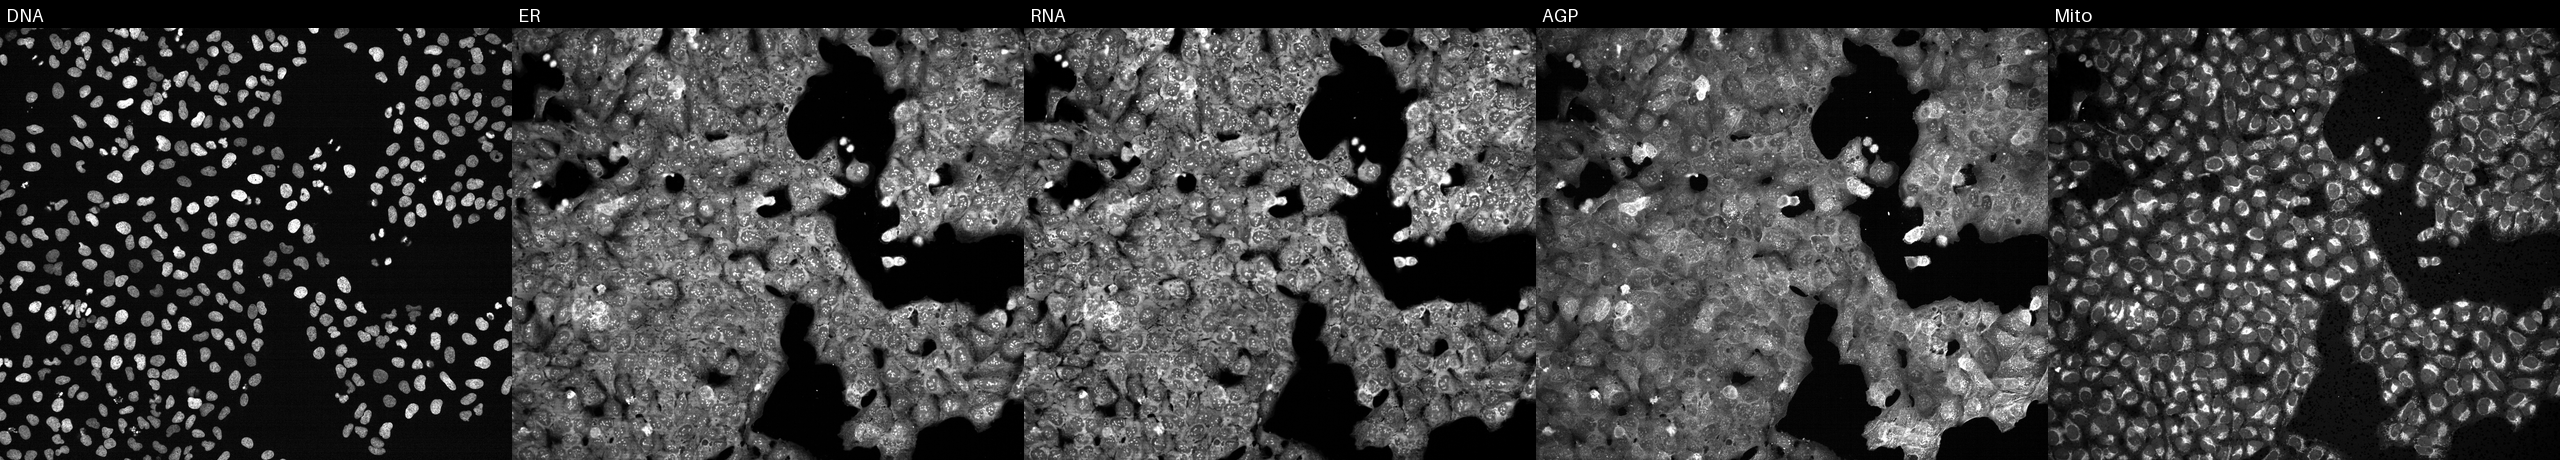
U2OS cells, Cell Painting assay, exposed to the positive-control compound NVS-PAK1-1. Channels (left→right): DNA, ER, RNA, AGP, and Mito. Each panel is percentile-stretched 16-bit fluorescence.